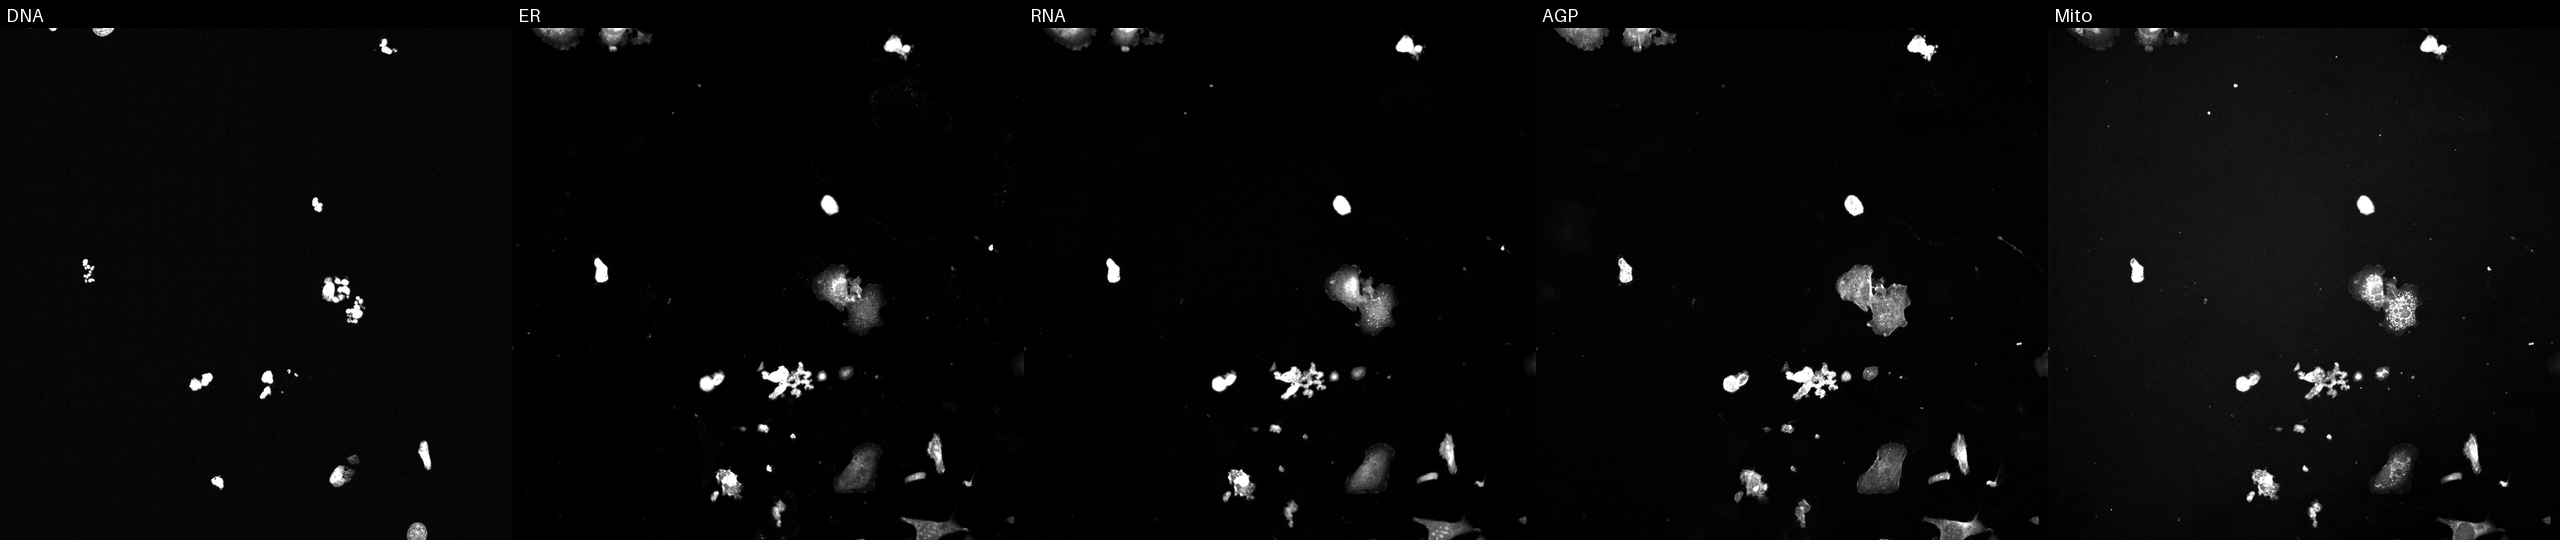
U2OS cells, Cell Painting assay, treated with a small-molecule compound (InChIKey VSVFLGPUZJTBSD-UHFFFAOYSA-N) [SMILES: COc1cc(OC)c(C=CS(=O)(=O)Cc2ccc(OC)c(O[PH](=O)(=O)O)c2)c(OC)c1] (JUMP id JCP2022_096054). Channels (left→right): DNA (nuclei); ER (endoplasmic reticulum); RNA (nucleoli and cytoplasmic RNA); AGP (actin cytoskeleton, Golgi, and plasma membrane); Mito (mitochondria). Each panel is percentile-stretched 16-bit fluorescence. Source 6, plate 110000293093, well D02.